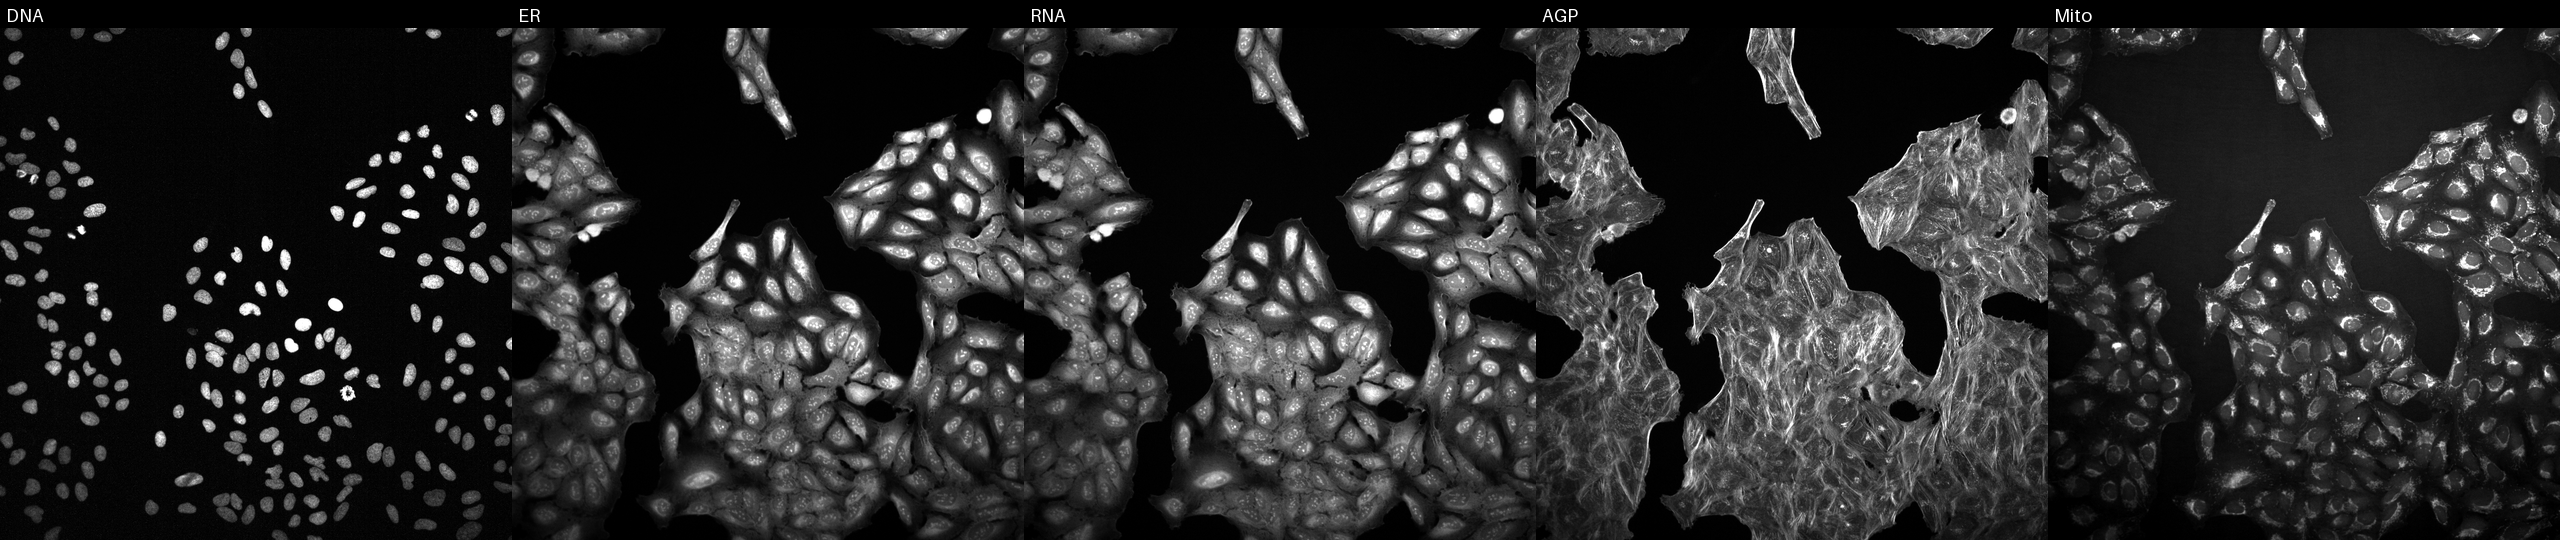
This image strip shows the five Cell Painting channels for a single field of U2OS cells with an unidentified perturbation (not annotated in JUMP metadata). Panels show, left to right, DNA, ER, RNA, AGP, and Mito. Source 2, plate 1053601763, well N06.